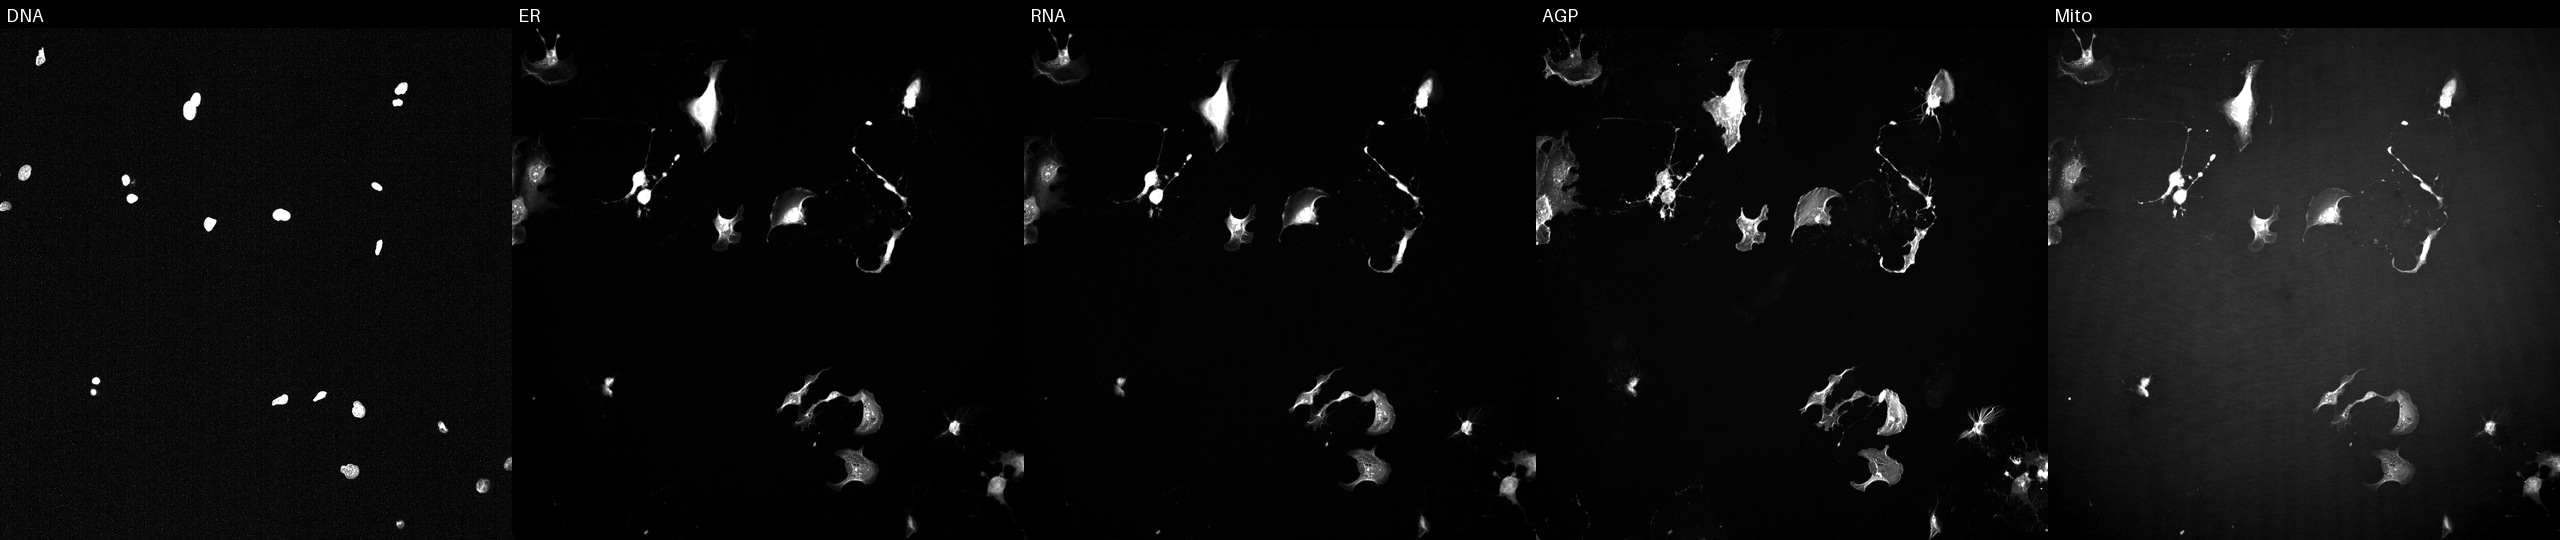
JUMP Cell Painting — TARGET2 plate. U2OS cells perturbed with a small-molecule compound (InChIKey AJVXVYTVAAWZAP-UHFFFAOYSA-N) (JUMP id JCP2022_001890). From left to right: Hoechst 33342, concanavalin A, SYTO 14, phalloidin and WGA, MitoTracker. Source 2, plate 1053600674, well O05.